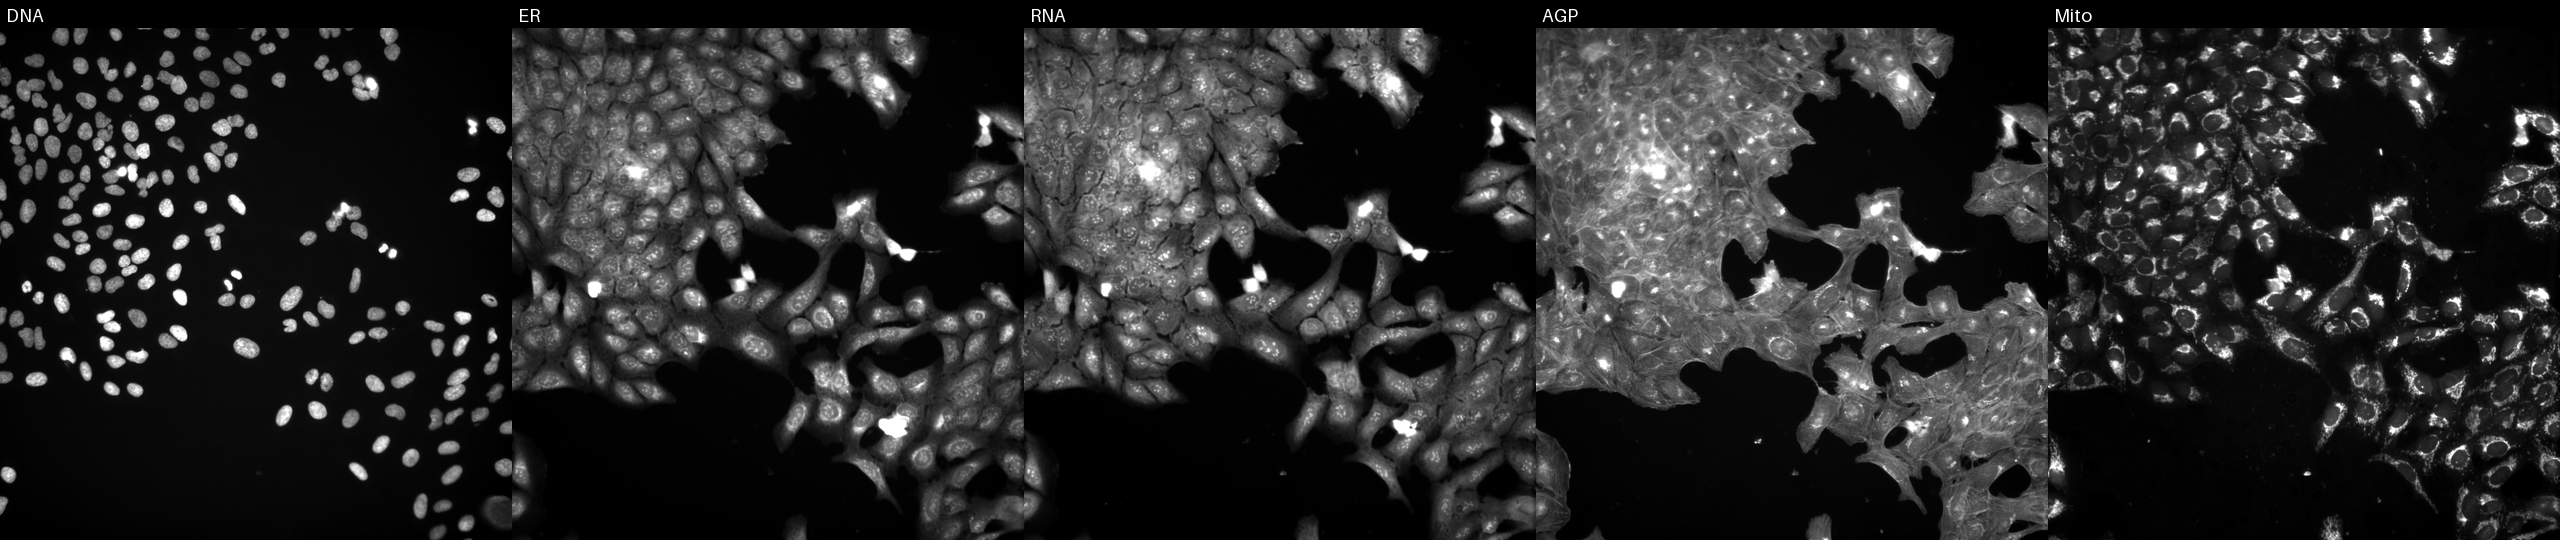
U2OS cells, Cell Painting assay, treated with a small-molecule compound (InChIKey FHPOTBQOUBMMCI-UHFFFAOYSA-N). Channels (left→right): DNA, ER, RNA, AGP, and Mito. Each panel is percentile-stretched 16-bit fluorescence.